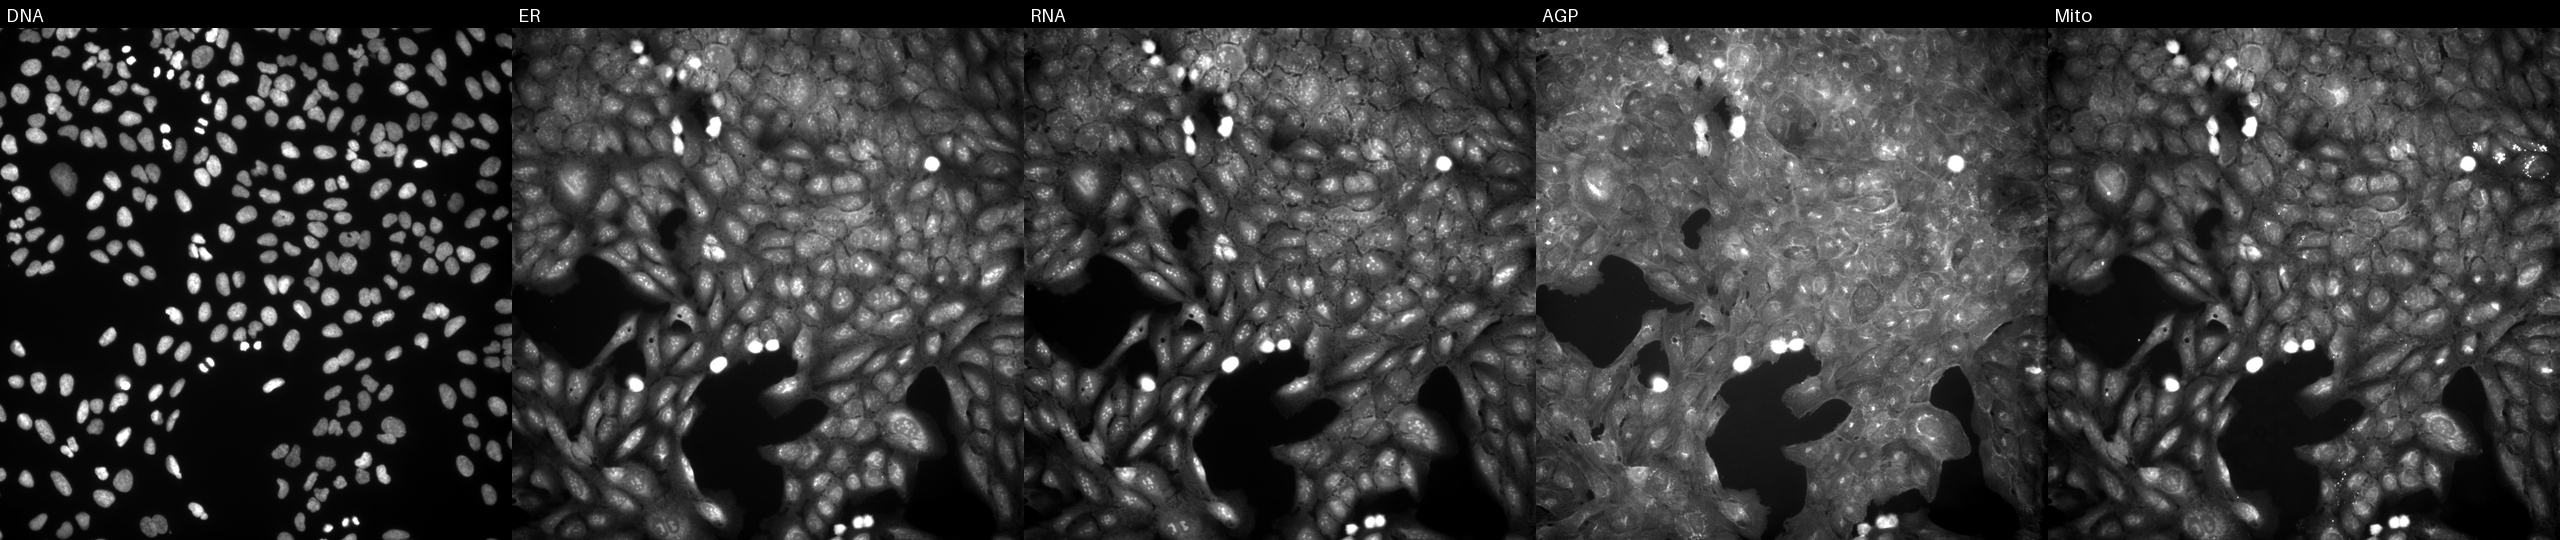
This image strip shows the five Cell Painting channels for a single field of U2OS cells perturbed with a small-molecule compound (InChIKey MGOXBNGXLWRBOI-UHFFFAOYSA-N) (JUMP id JCP2022_054016). From left to right: Hoechst 33342, concanavalin A, SYTO 14, phalloidin and WGA, MitoTracker.